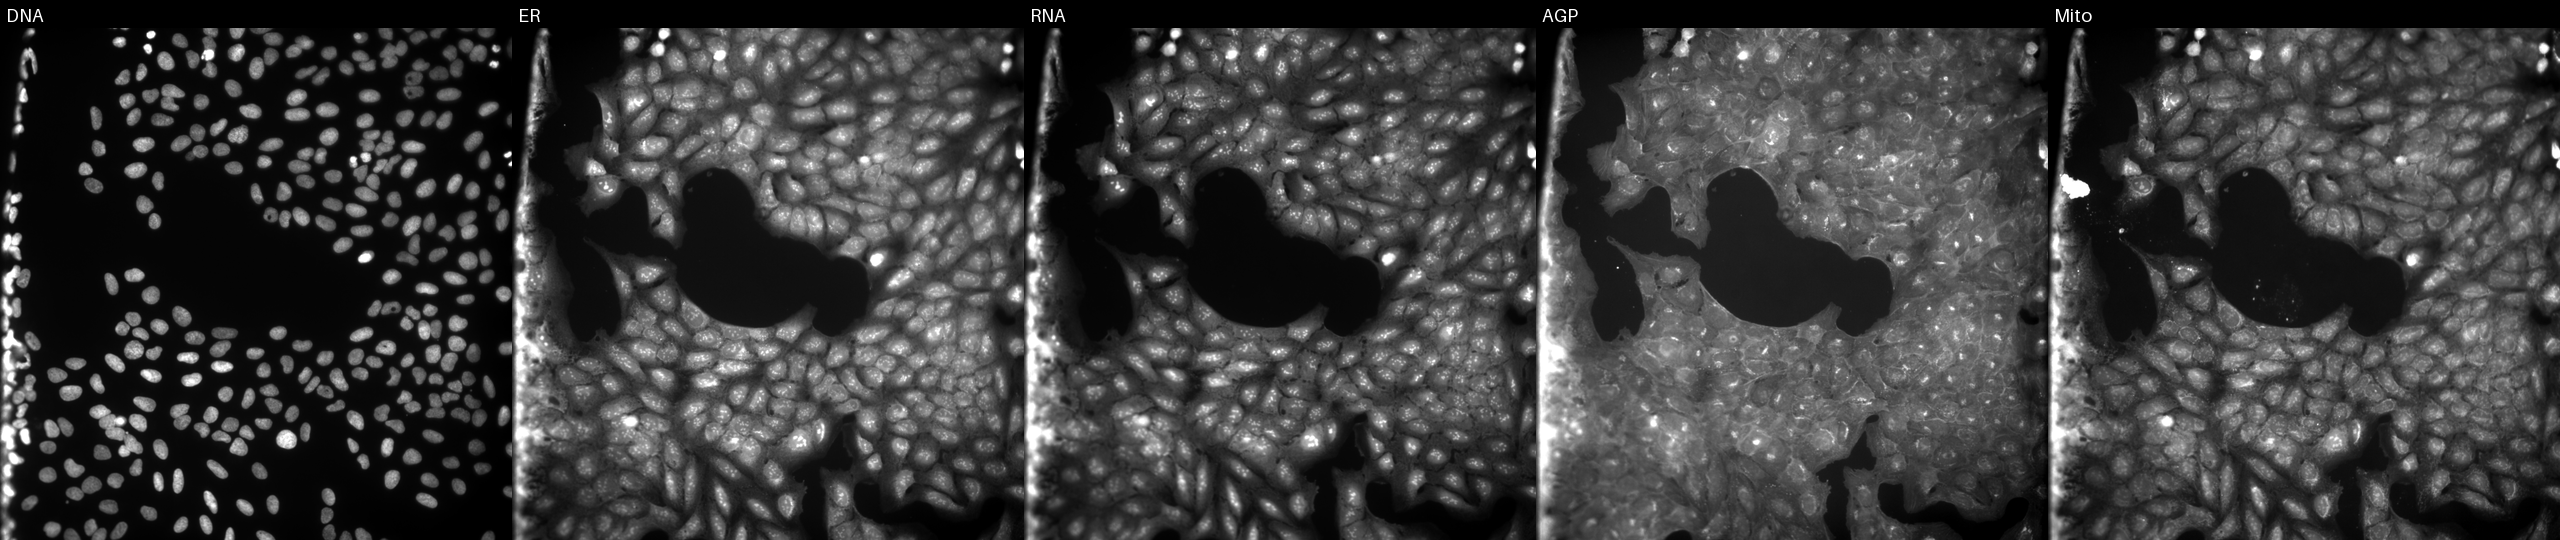
Panels show, left to right, Hoechst 33342, concanavalin A, SYTO 14, phalloidin and WGA, MitoTracker. U2OS osteosarcoma cells treated with a small-molecule compound (InChIKey UBCWLUPKKJRPFH-UHFFFAOYSA-N). Cell Painting assay, JUMP-CP dataset.